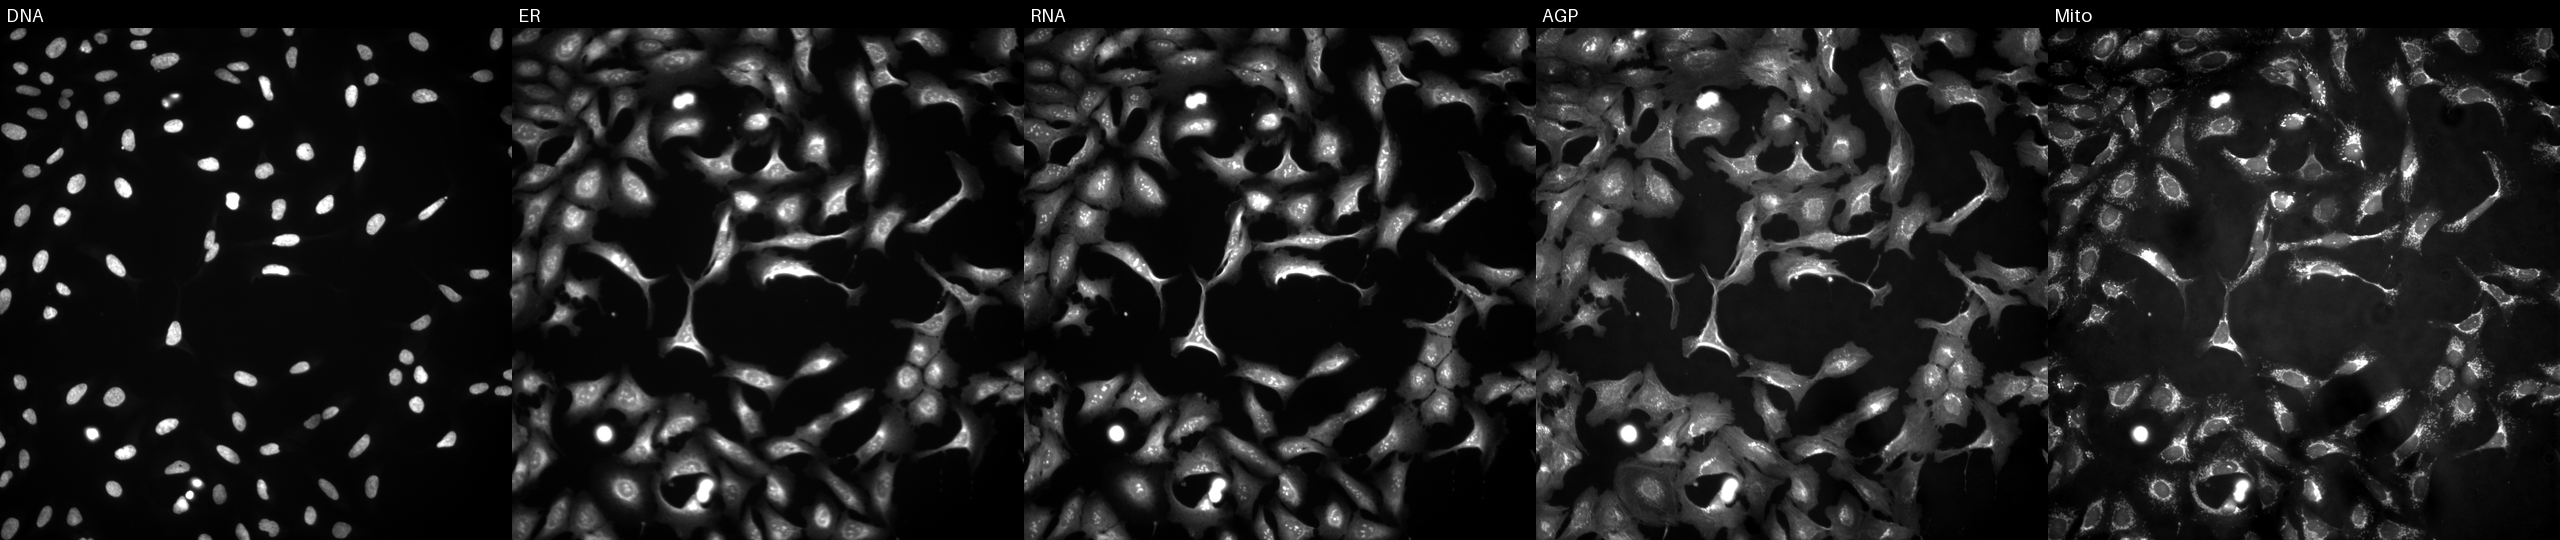
U2OS cells, Cell Painting assay, with PDE1C overexpressed (ORF) (JUMP id JCP2022_906272). From left to right: DNA (nuclei); ER (endoplasmic reticulum); RNA (nucleoli and cytoplasmic RNA); AGP (actin cytoskeleton, Golgi, and plasma membrane); Mito (mitochondria). Each panel is percentile-stretched 16-bit fluorescence.